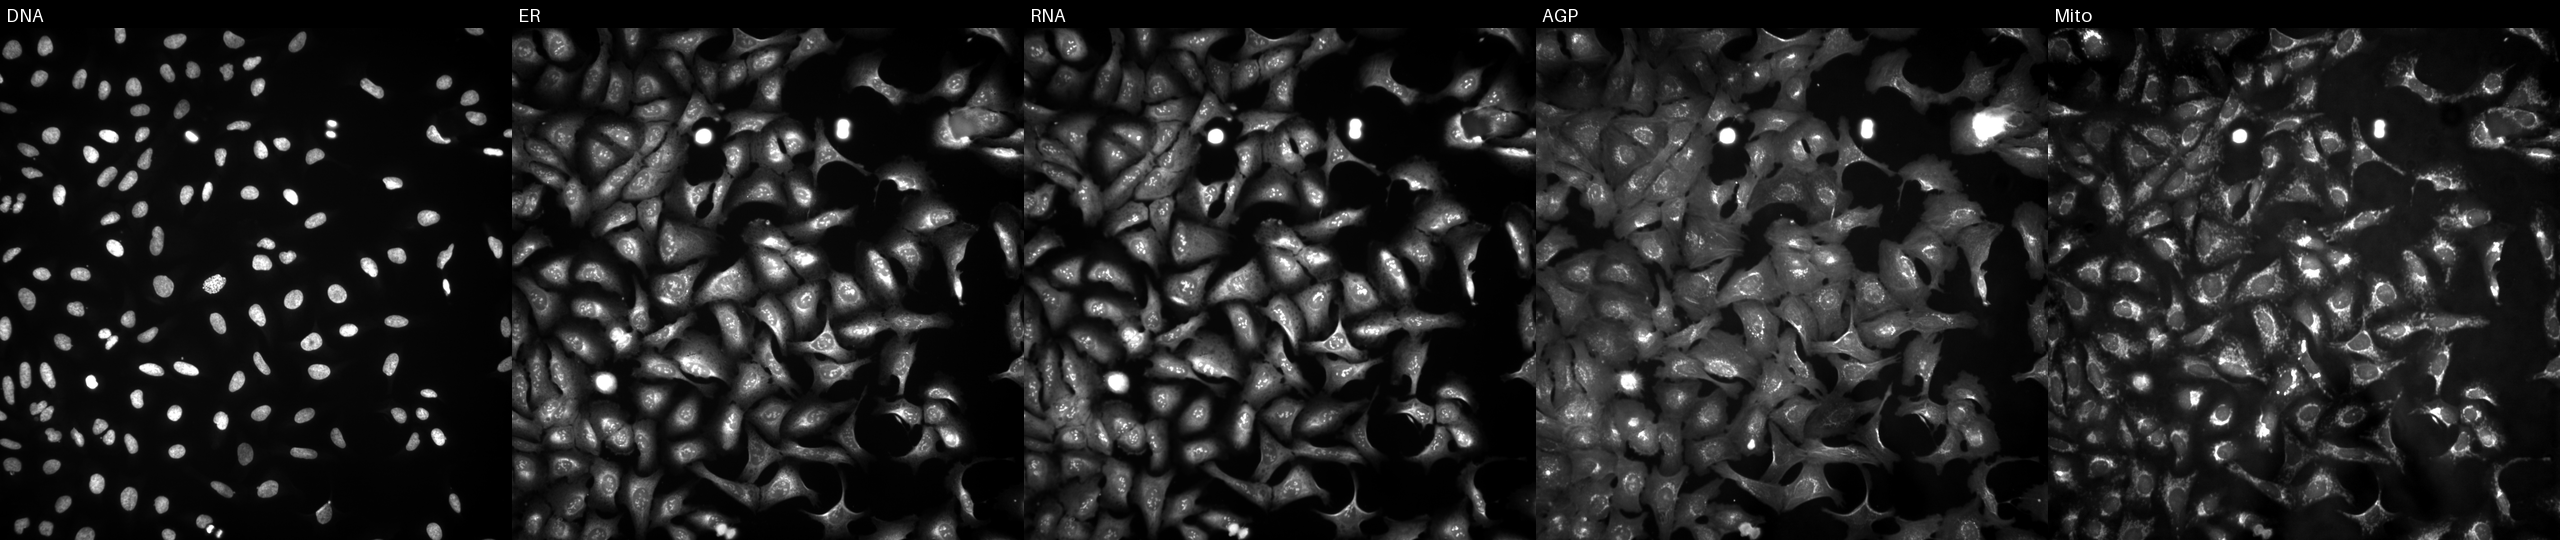
JUMP Cell Painting — ORF plate. U2OS cells expressing LacZ (ORF negative control). From left to right: DNA, ER, RNA, AGP, and Mito.